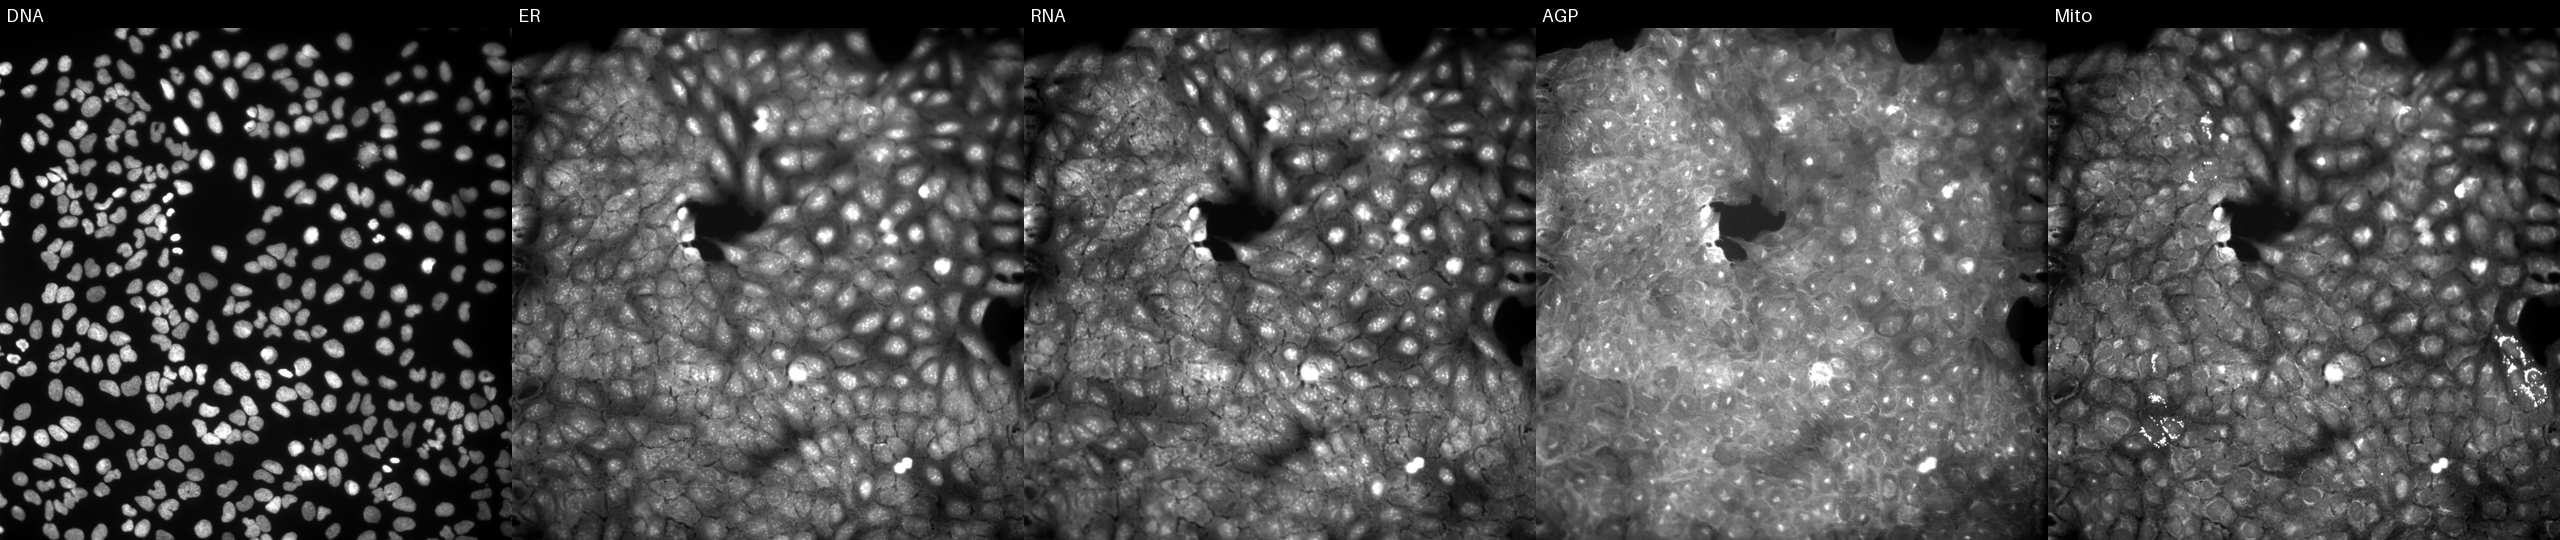
U2OS cells, Cell Painting assay, perturbed with a small-molecule compound (JUMP id JCP2022_035615). Panels show, left to right, DNA (nuclei); ER (endoplasmic reticulum); RNA (nucleoli and cytoplasmic RNA); AGP (actin cytoskeleton, Golgi, and plasma membrane); Mito (mitochondria). Each panel is percentile-stretched 16-bit fluorescence.